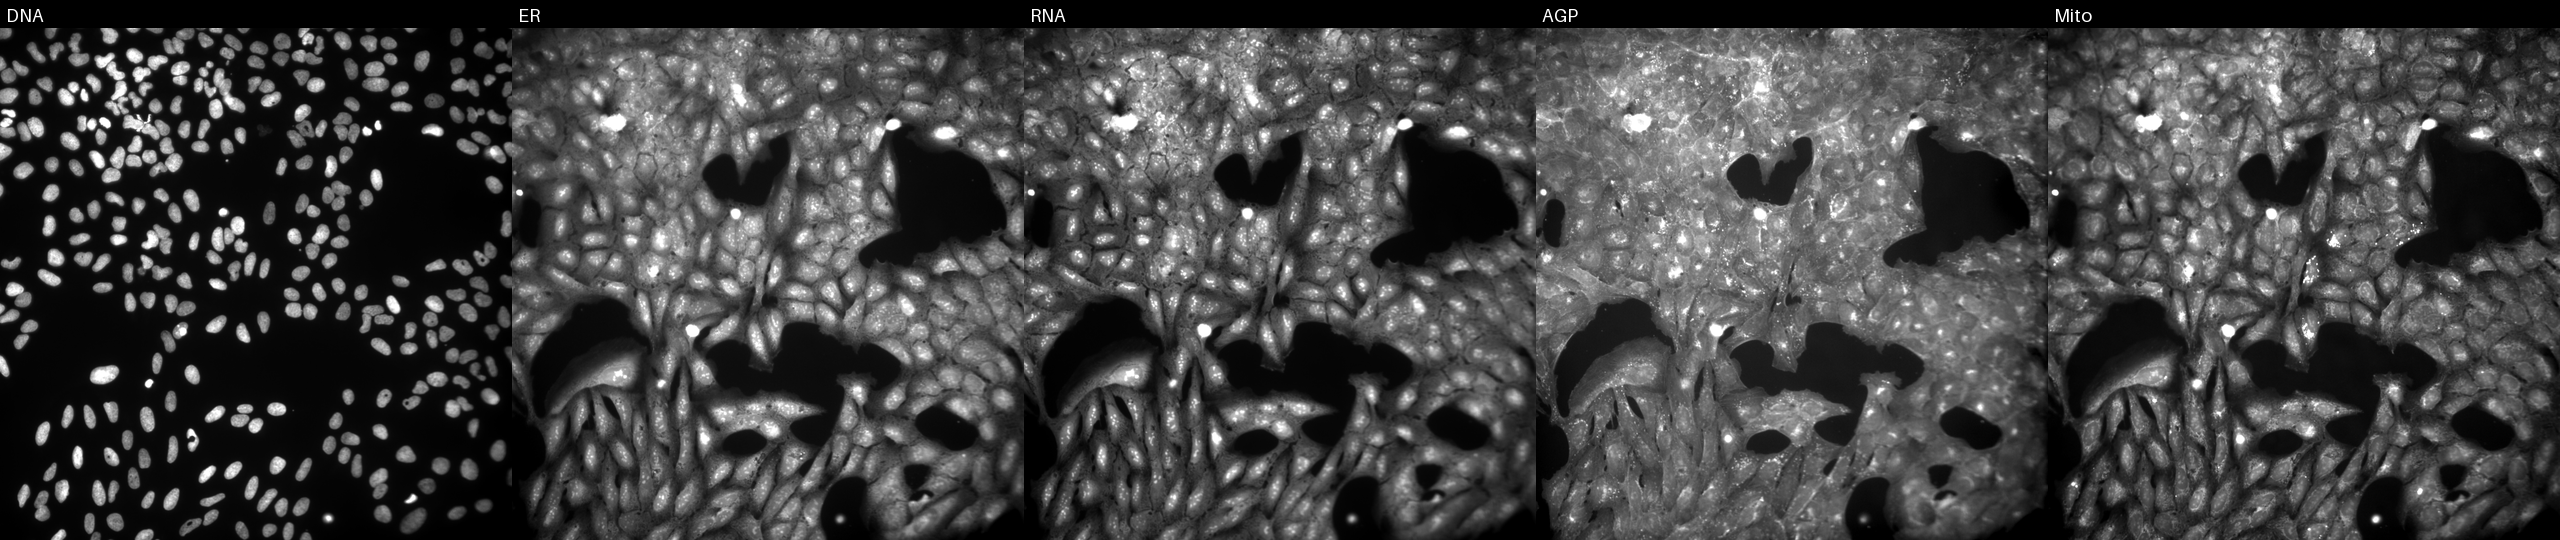
This image strip shows the five Cell Painting channels for a single field of U2OS cells exposed to a small-molecule compound (InChIKey IOTCSGQSXGEYTR-UHFFFAOYSA-N) [SMILES: C=CCn1c(=N)n(CC(O)c2ccc(Cl)c(Cl)c2)c2ccccc21] (JUMP id JCP2022_036424). Channels (left→right): Hoechst 33342, concanavalin A, SYTO 14, phalloidin and WGA, MitoTracker.